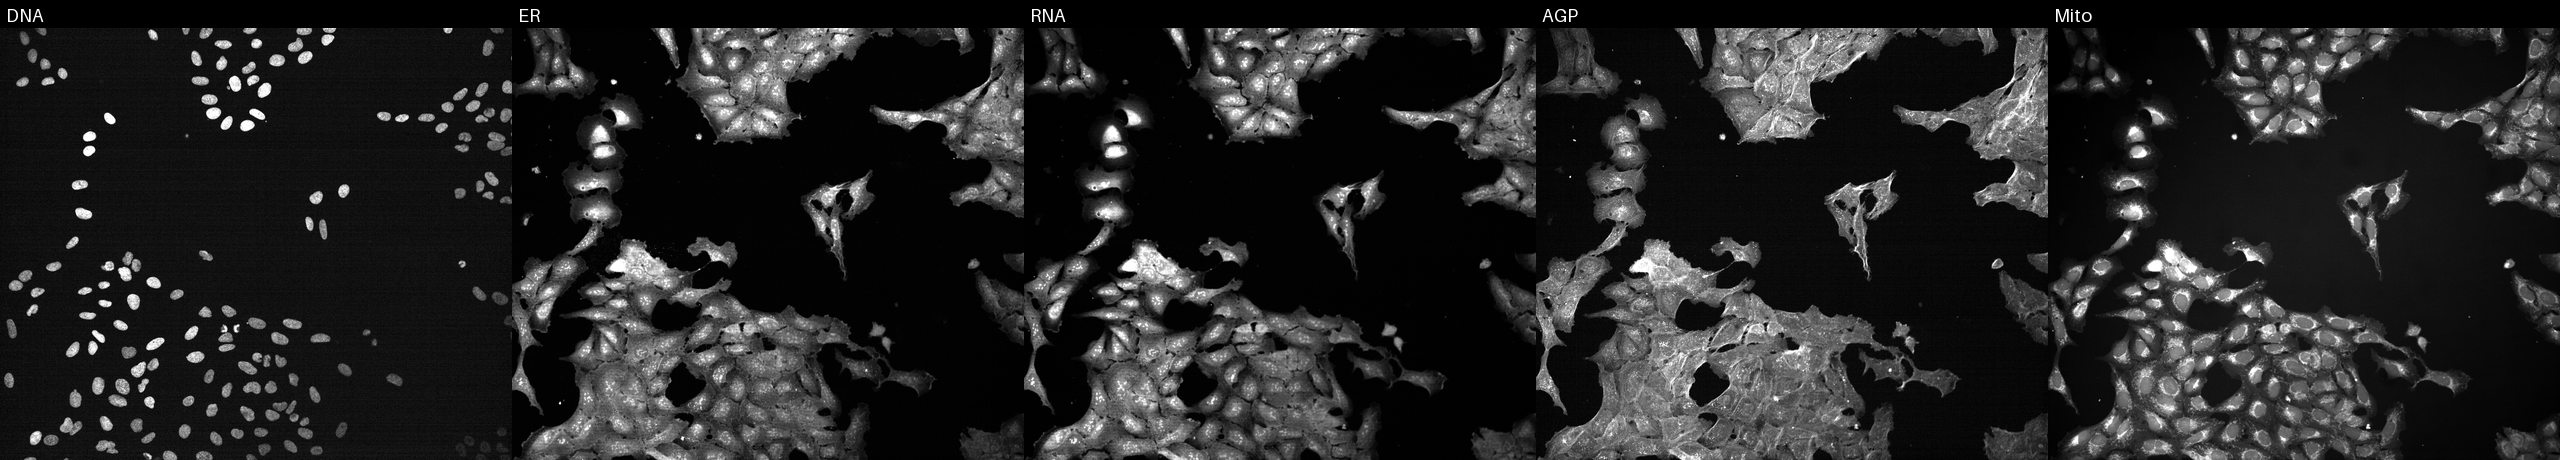
Five-channel Cell Painting image of U2OS cells exposed to a small-molecule compound [SMILES: CN(C(=O)c1ccc(F)cc1C(F)(F)F)C1CCN(c2nnc(-c3ccnn3C)c3ccccc23)CC1]. The five panels, left to right, show DNA (nuclei); ER (endoplasmic reticulum); RNA (nucleoli and cytoplasmic RNA); AGP (actin cytoskeleton, Golgi, and plasma membrane); Mito (mitochondria).